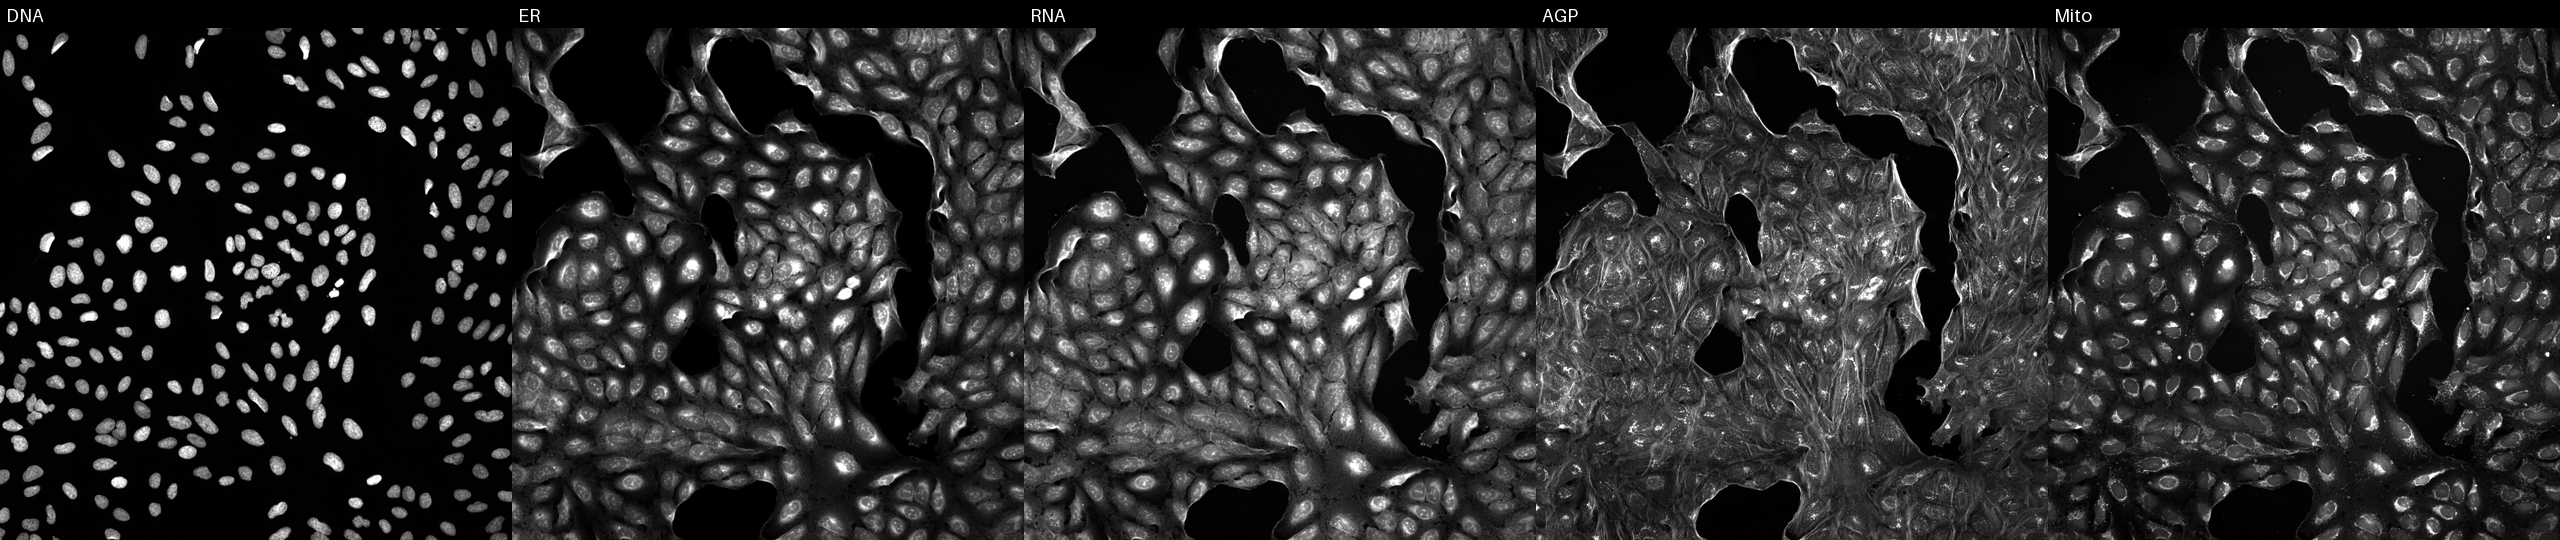
JUMP Cell Painting — TARGET2 plate. U2OS cells treated with DMSO vehicle only (negative control) (JUMP id JCP2022_033924). The five panels, left to right, show Hoechst 33342, concanavalin A, SYTO 14, phalloidin and WGA, MitoTracker.